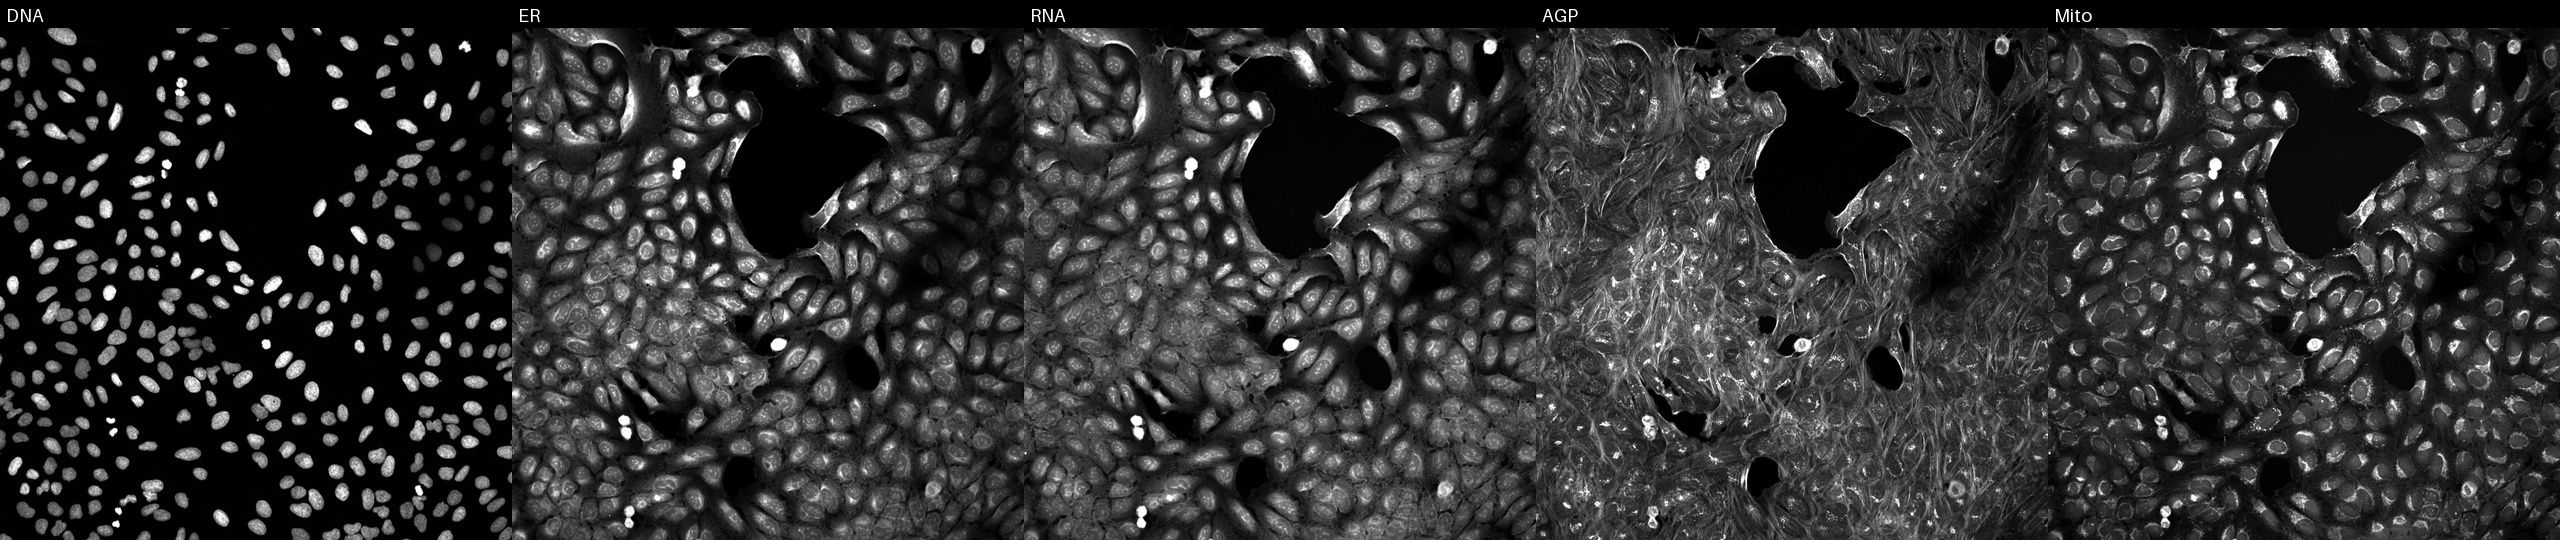
U2OS cells, Cell Painting assay, exposed to a small-molecule compound (InChIKey VFSVKVQMZDJFQX-UHFFFAOYSA-N). From left to right: DNA, ER, RNA, AGP, and Mito. Each panel is percentile-stretched 16-bit fluorescence.